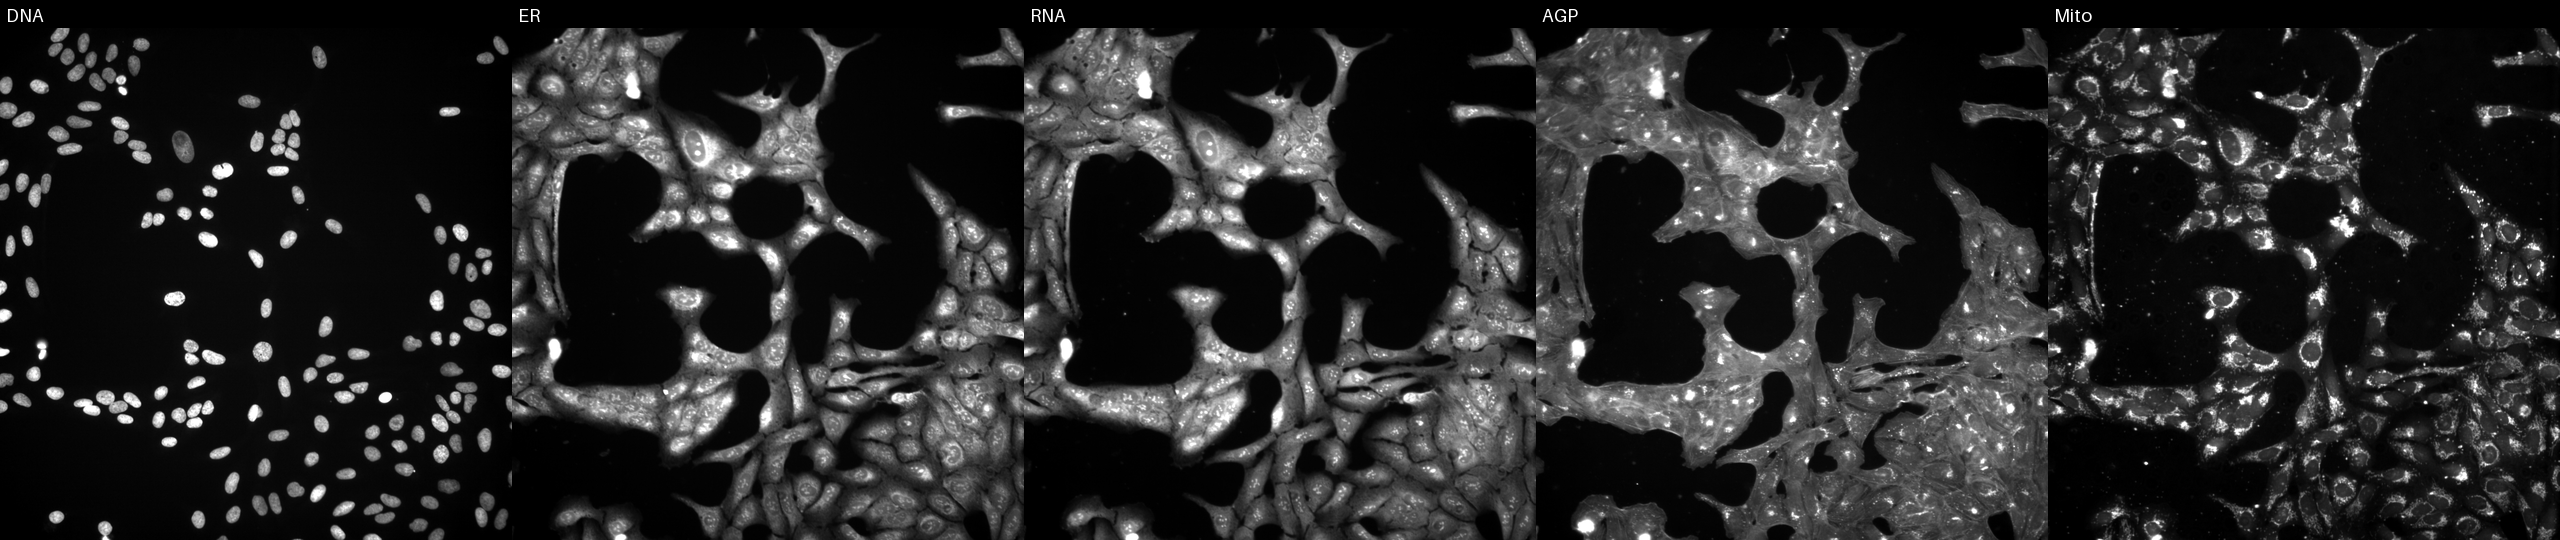
JUMP Cell Painting — TARGET2 plate. U2OS cells exposed to a small-molecule compound (InChIKey XRVDGNKRPOAQTN-UHFFFAOYSA-N) [SMILES: CC(C)Oc1ccc(-c2nc(-c3cccc4c3CCC4NCCO)no2)cc1C#N] (JUMP id JCP2022_105621). From left to right: Hoechst 33342, concanavalin A, SYTO 14, phalloidin and WGA, MitoTracker.